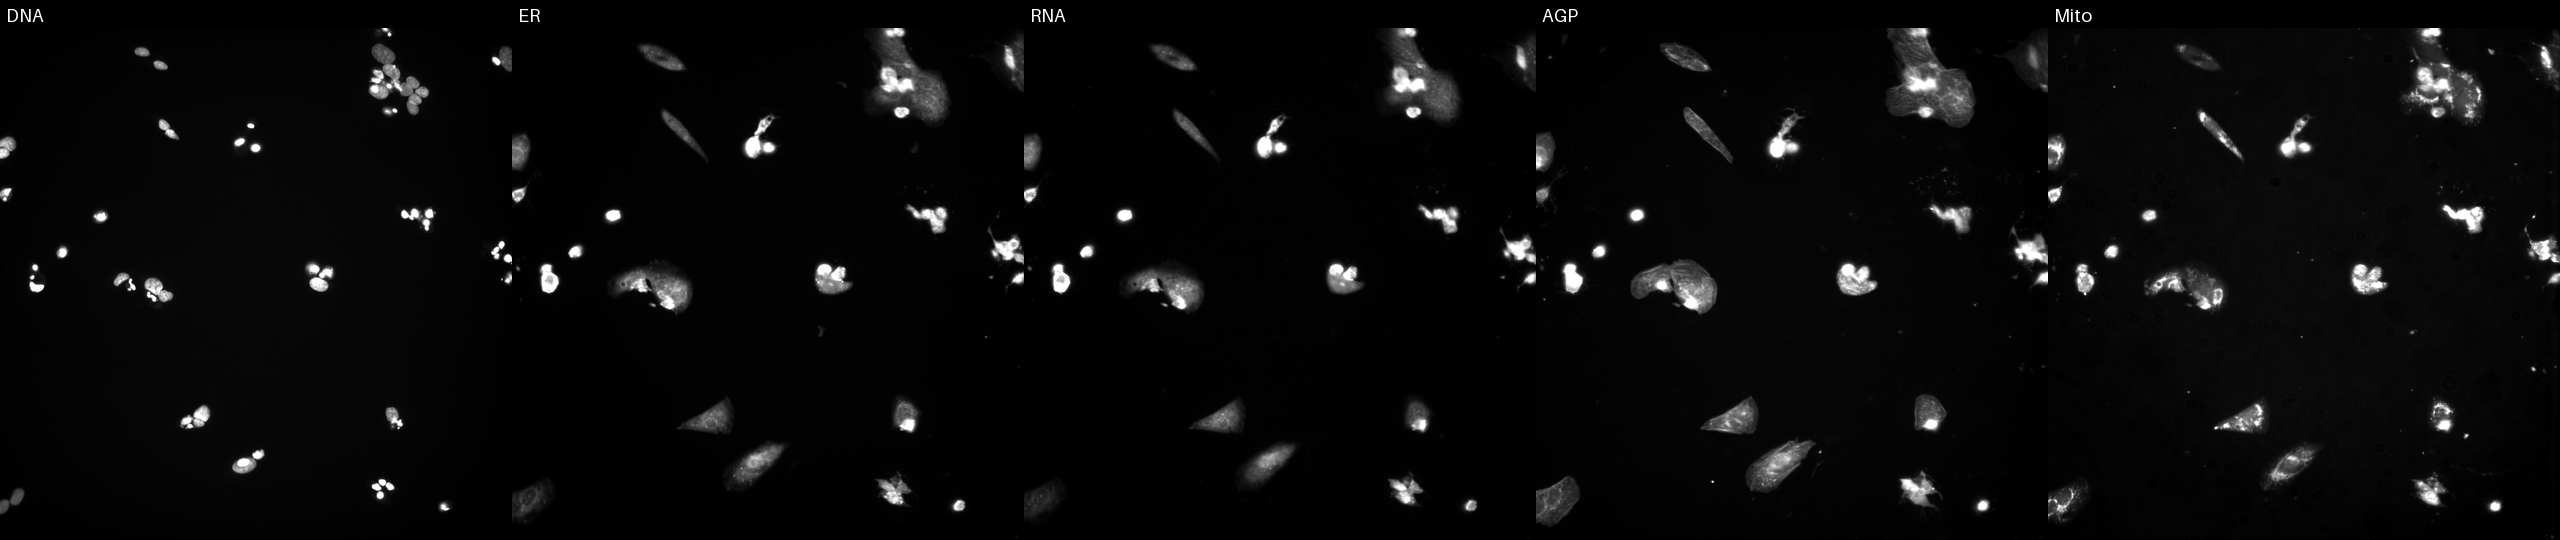
High-content fluorescence microscopy (Cell Painting). Cell line: U2OS. Perturbation: perturbed with a small-molecule compound (InChIKey WSMQUUGTQYPVPD-UHFFFAOYSA-N). From left to right: DNA, ER, RNA, AGP, and Mito. Source 3, plate JCPQC052, well O23.